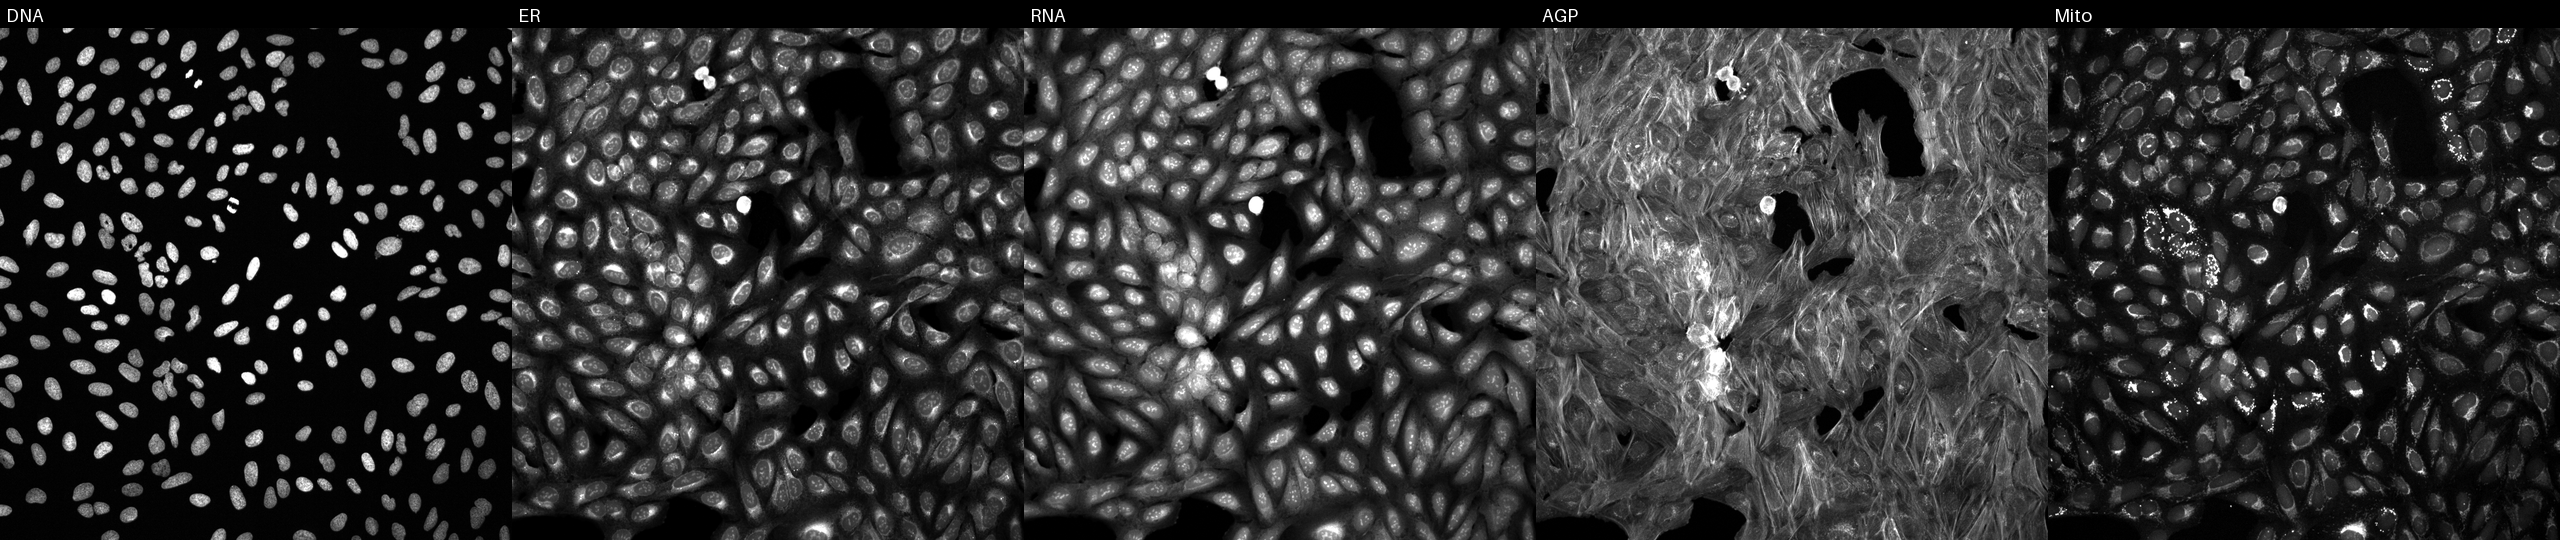
Five-channel Cell Painting image of U2OS cells perturbed with a small-molecule compound (InChIKey REESVFBGUSXNMY-UHFFFAOYSA-N). From left to right: Hoechst 33342, concanavalin A, SYTO 14, phalloidin and WGA, MitoTracker. Source 6, plate 110000293083, well E17.